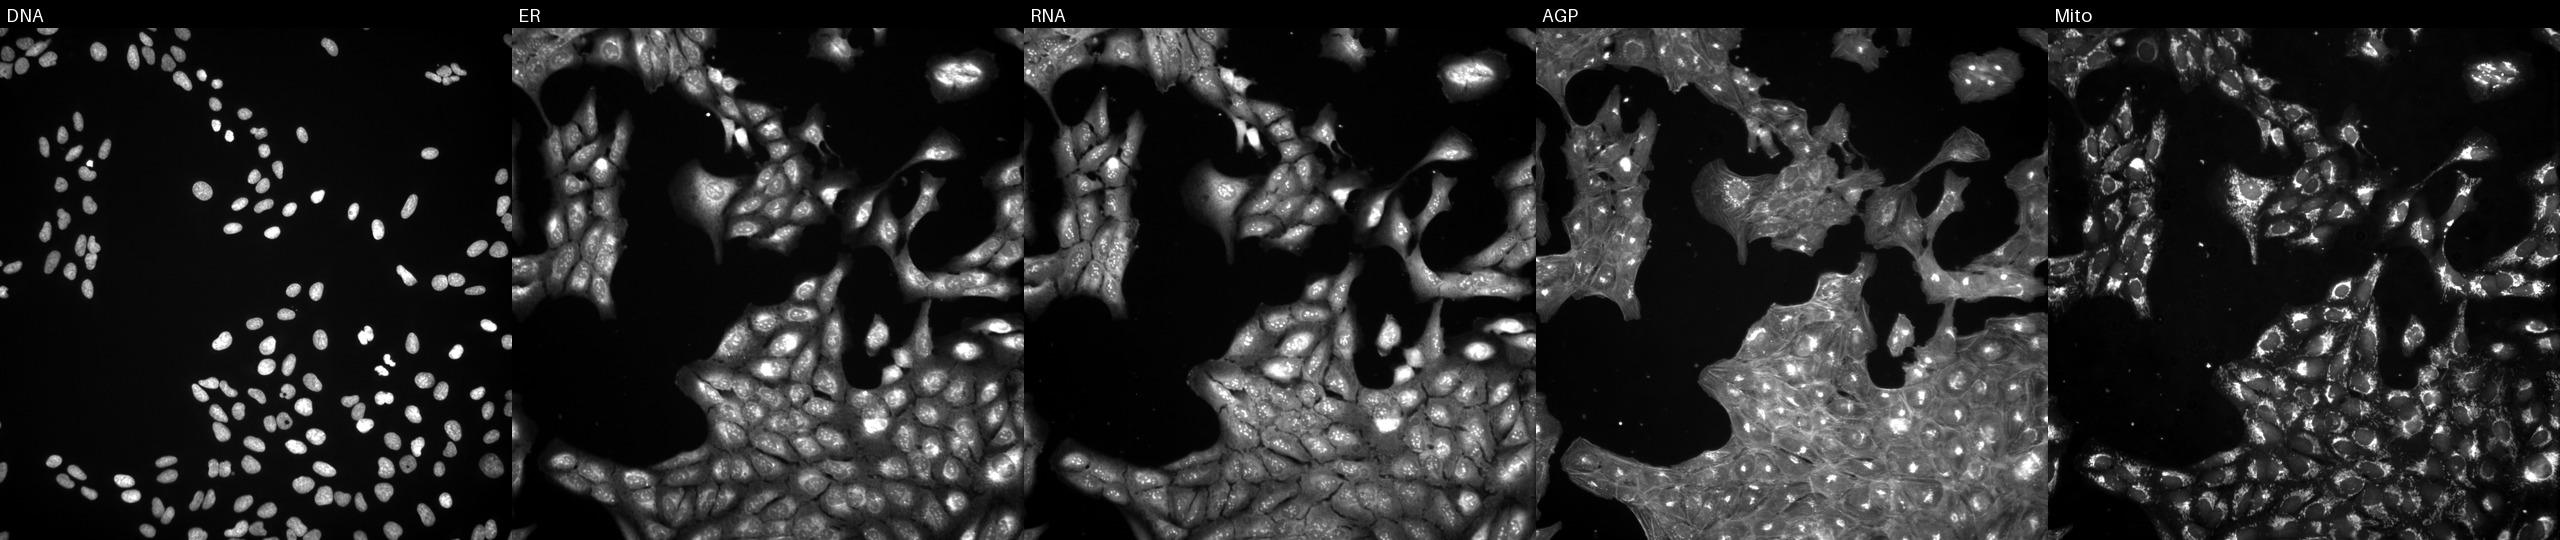
Five-channel Cell Painting image of U2OS cells perturbed with a small-molecule compound (InChIKey PYNXFZCZUAOOQC-UHFFFAOYSA-N) [SMILES: CCOC(=O)C(C)CC(Cc1ccc(-c2ccccc2)cc1)NC(=O)CCC(=O)O] (JUMP id JCP2022_071811). From left to right: DNA (nuclei); ER (endoplasmic reticulum); RNA (nucleoli and cytoplasmic RNA); AGP (actin cytoskeleton, Golgi, and plasma membrane); Mito (mitochondria).